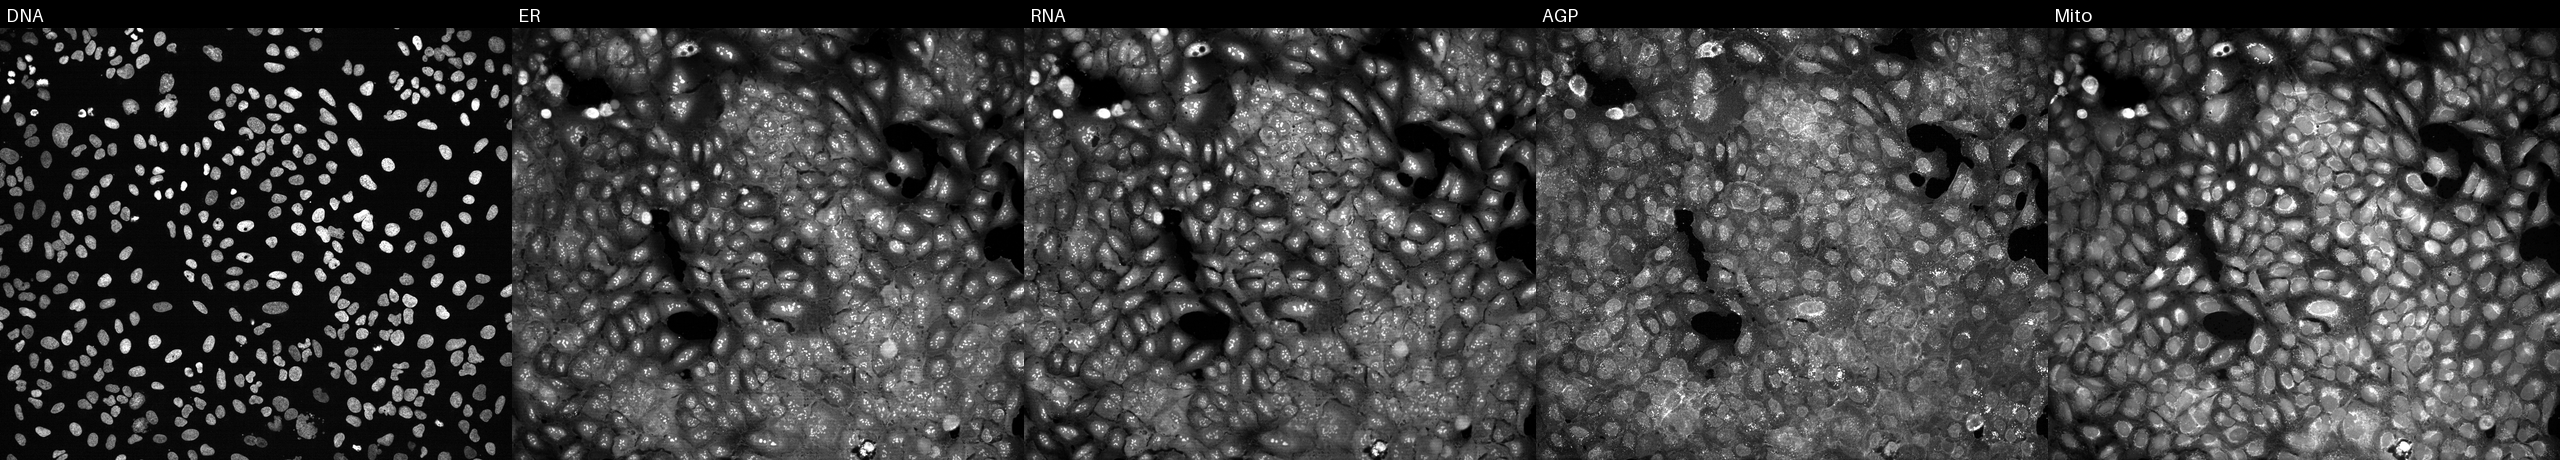
Panels show, left to right, Hoechst 33342, concanavalin A, SYTO 14, phalloidin and WGA, MitoTracker. U2OS osteosarcoma cells with PLTP knocked out by CRISPR (JUMP id JCP2022_805286). Cell Painting assay, JUMP-CP dataset. Source 13, plate CP-CC9-R1-02, well P09.